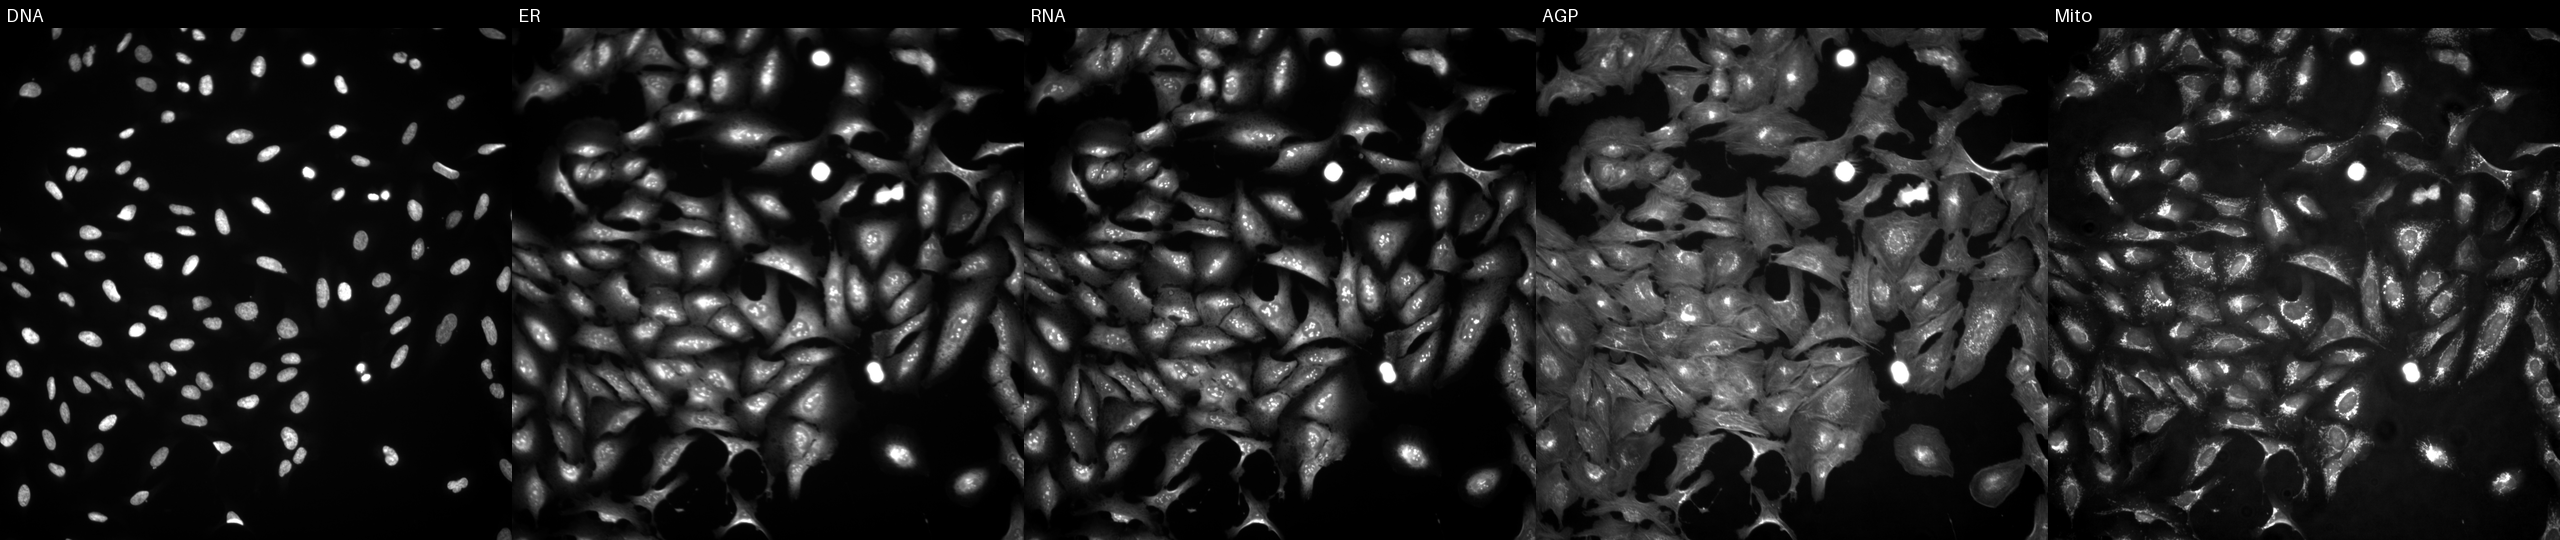
U2OS cells, Cell Painting assay, overexpressing IGKV1-5 via ORF transduction (JUMP id JCP2022_914778). The five panels, left to right, show Hoechst 33342, concanavalin A, SYTO 14, phalloidin and WGA, MitoTracker. Each panel is percentile-stretched 16-bit fluorescence.